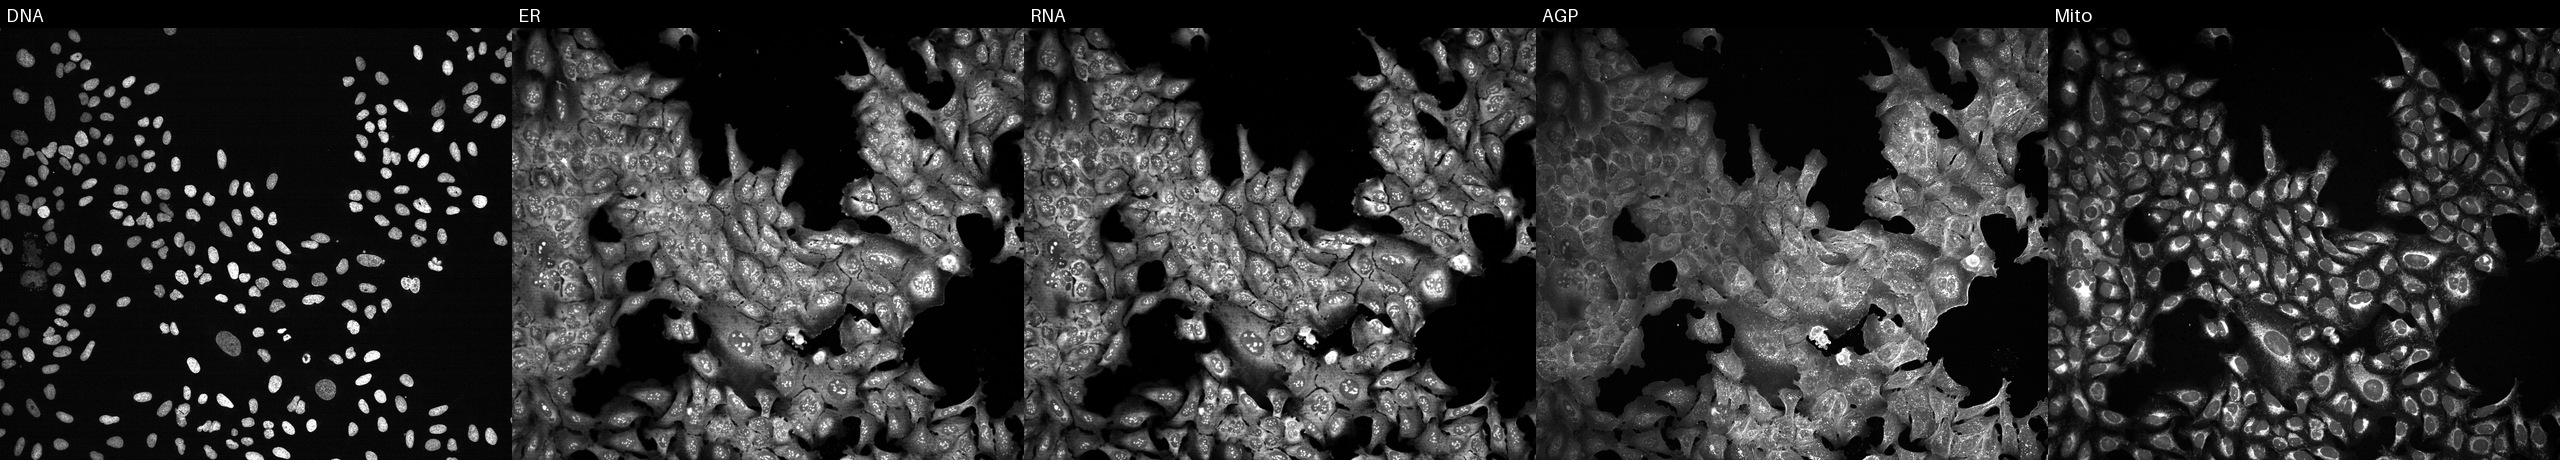
High-content fluorescence microscopy (Cell Painting). Cell line: U2OS. Perturbation: with HSF4 knocked out by CRISPR. The five panels, left to right, show DNA (nuclei); ER (endoplasmic reticulum); RNA (nucleoli and cytoplasmic RNA); AGP (actin cytoskeleton, Golgi, and plasma membrane); Mito (mitochondria).